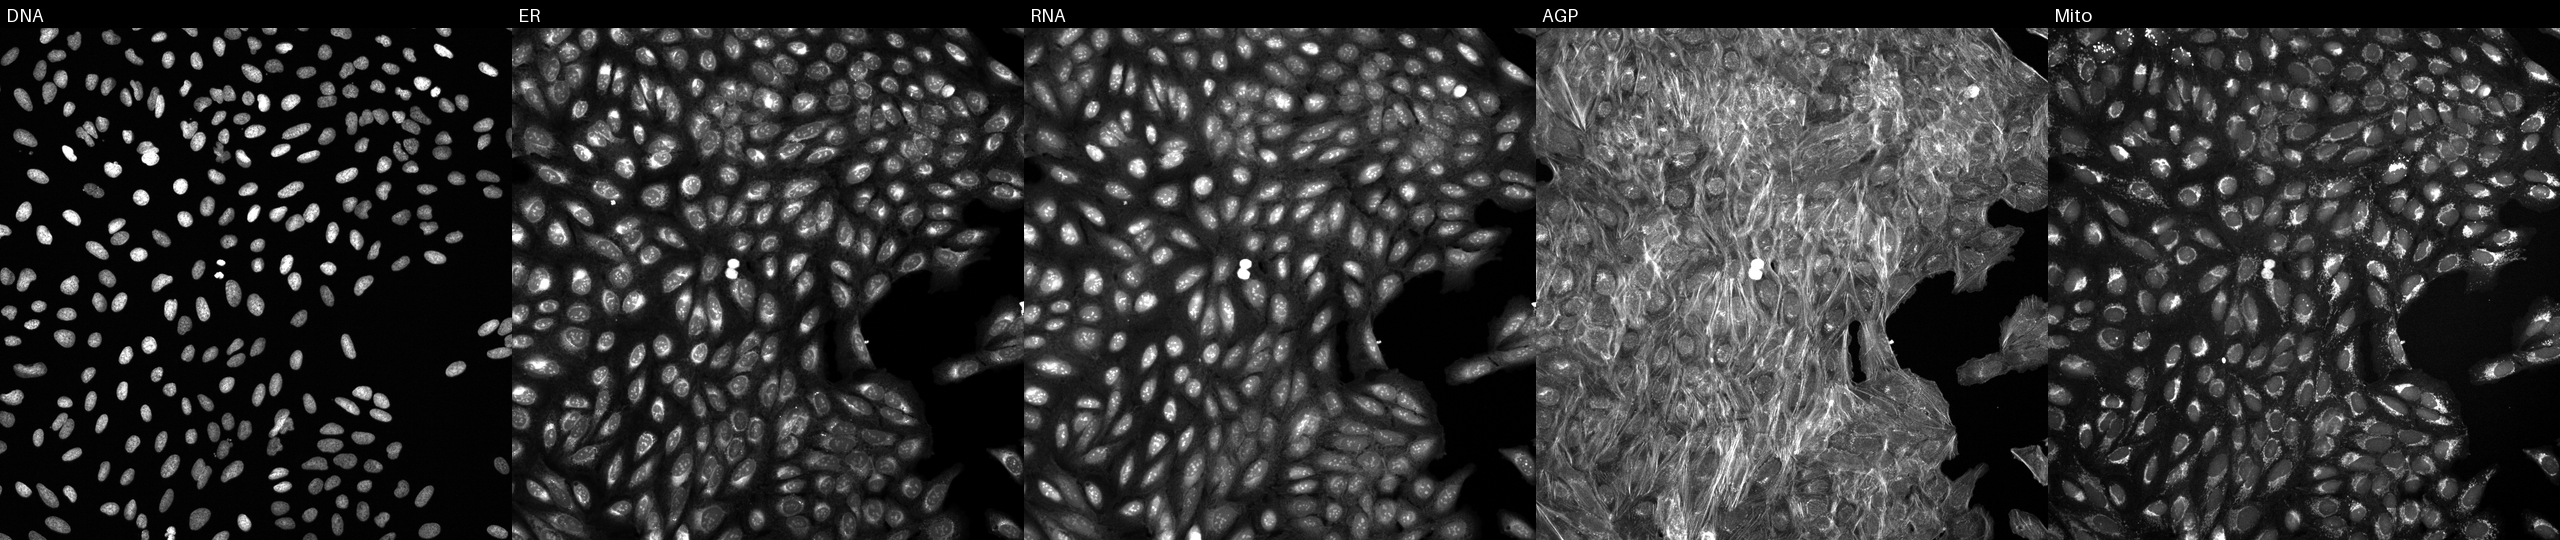
Five-channel Cell Painting image of U2OS cells treated with DMSO vehicle only (negative control). Channels (left→right): DNA (nuclei); ER (endoplasmic reticulum); RNA (nucleoli and cytoplasmic RNA); AGP (actin cytoskeleton, Golgi, and plasma membrane); Mito (mitochondria). Source 6, plate 110000293083, well P02.